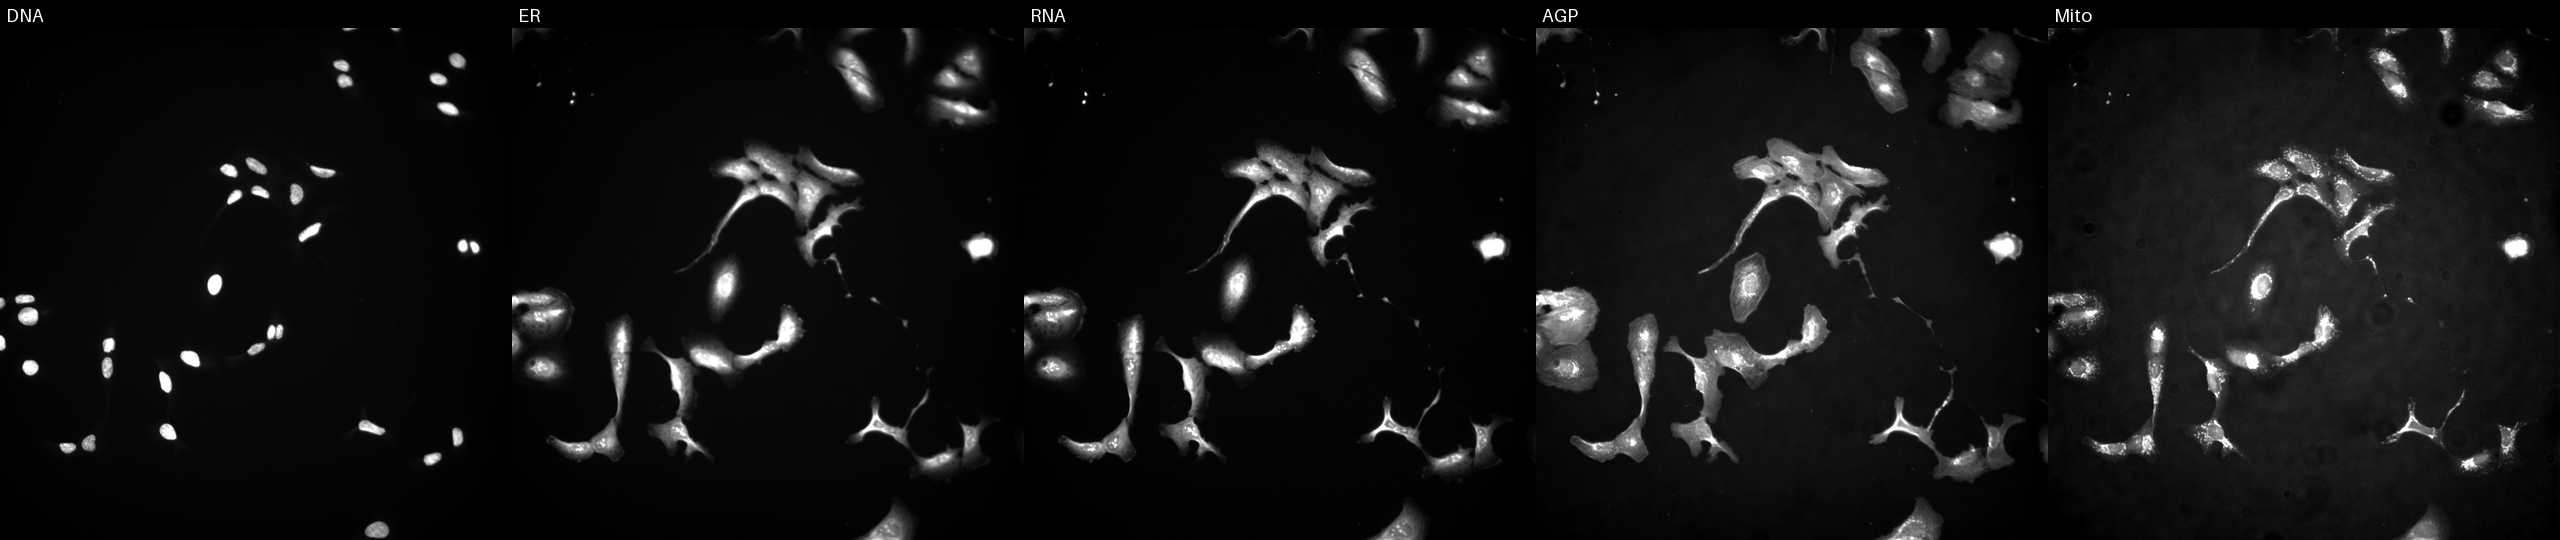
High-content fluorescence microscopy (Cell Painting). Cell line: U2OS. Perturbation: overexpressing HDAC6 via ORF transduction. Channels (left→right): DNA (nuclei); ER (endoplasmic reticulum); RNA (nucleoli and cytoplasmic RNA); AGP (actin cytoskeleton, Golgi, and plasma membrane); Mito (mitochondria). Source 4, plate BR00117035, well E23.